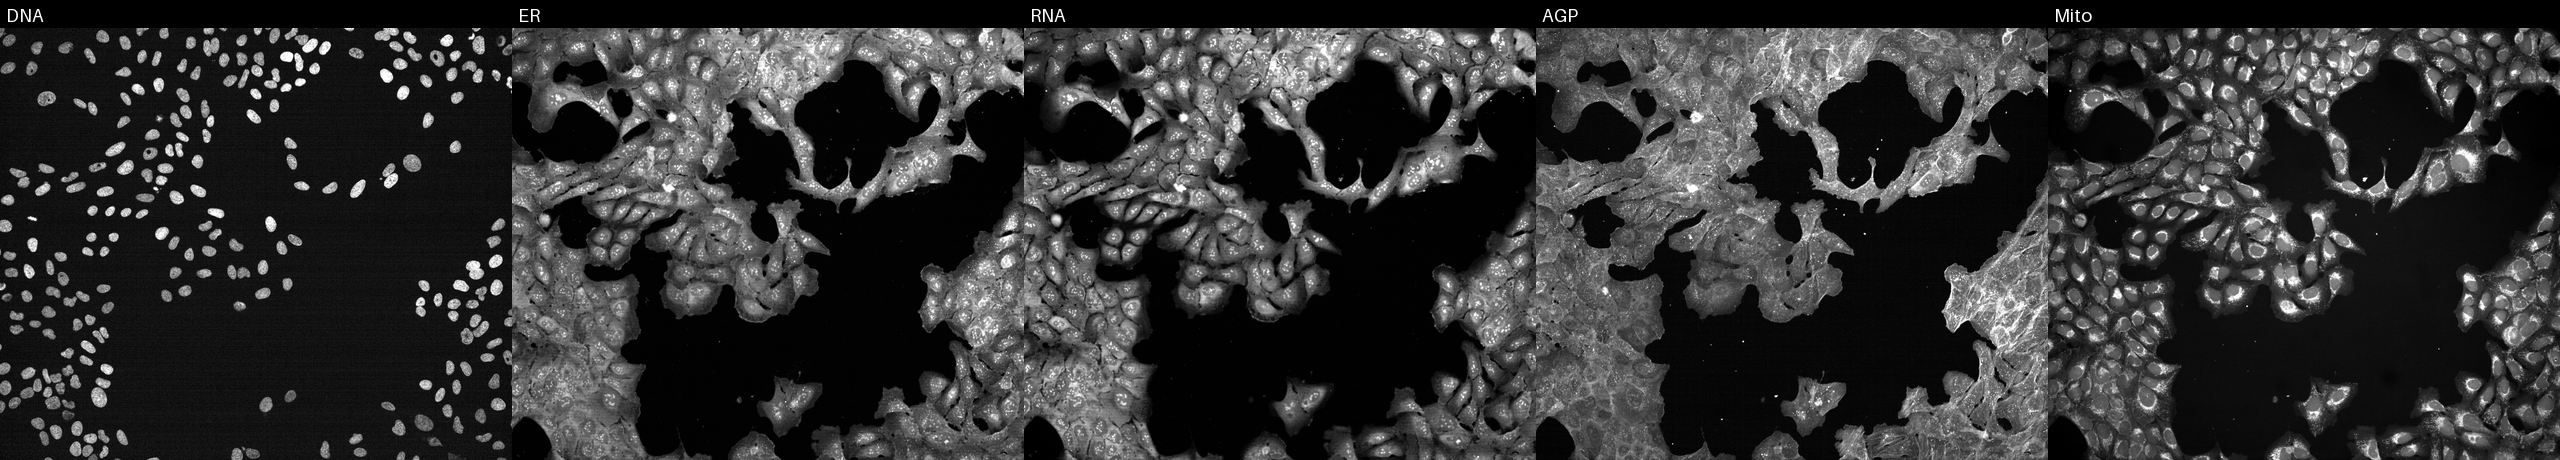
This image strip shows the five Cell Painting channels for a single field of U2OS cells exposed to a small-molecule compound (InChIKey XXYGTCZJJLTAGH-UHFFFAOYSA-N). Channels (left→right): DNA, ER, RNA, AGP, and Mito.